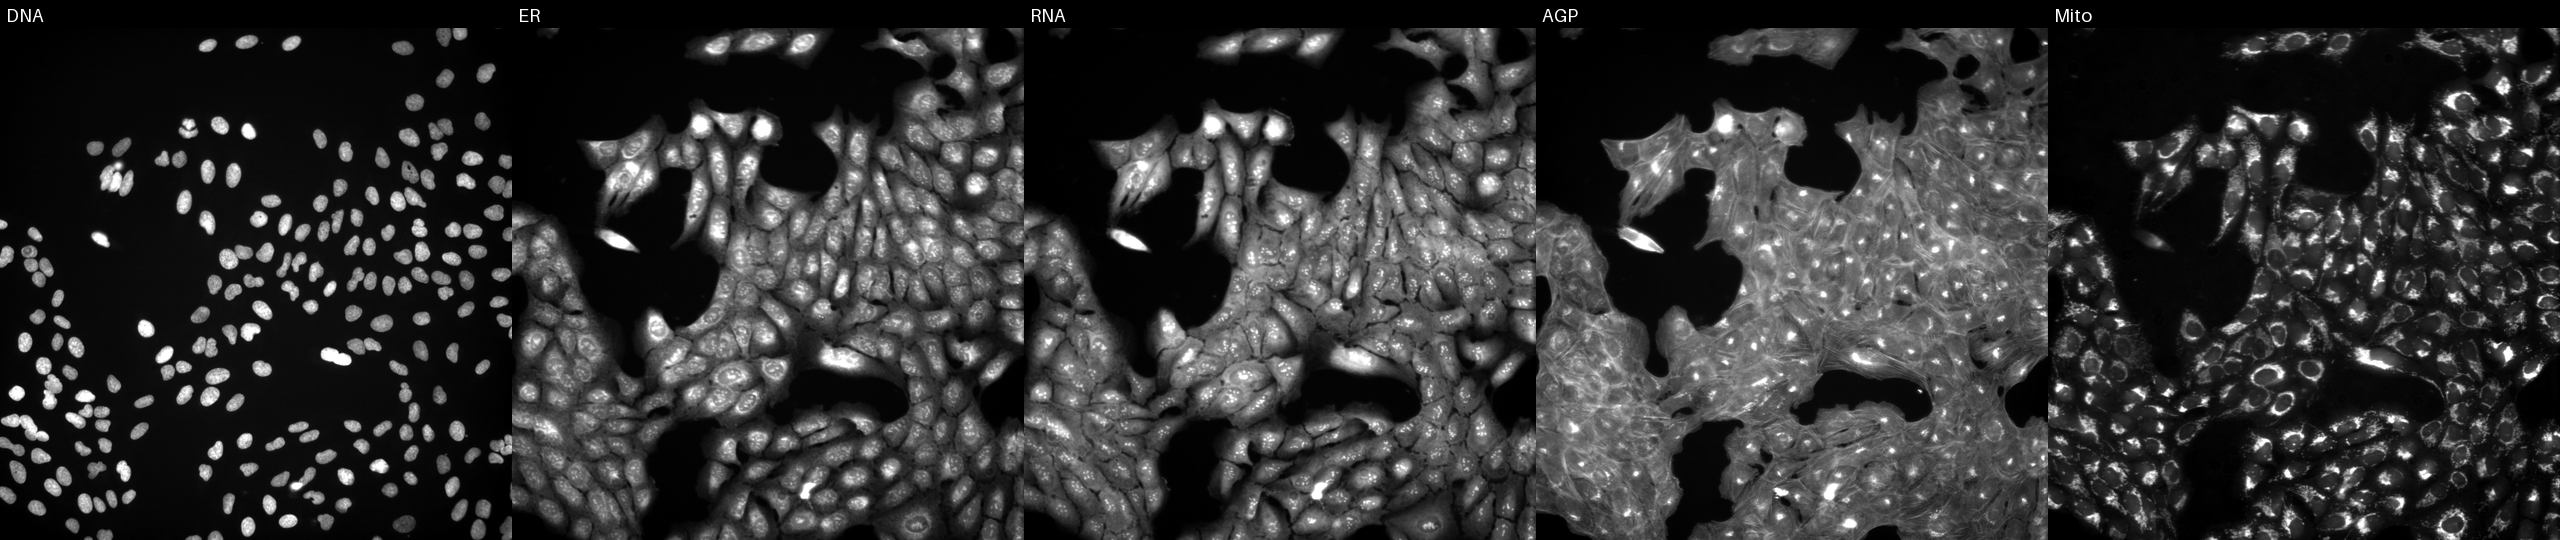
JUMP Cell Painting — TARGET2 plate. U2OS cells perturbed with a small-molecule compound (InChIKey JPGQOUSTVILISH-UHFFFAOYSA-N) (JUMP id JCP2022_041253). The five panels, left to right, show Hoechst 33342, concanavalin A, SYTO 14, phalloidin and WGA, MitoTracker. Source 3, plate JCPQC051, well G08.